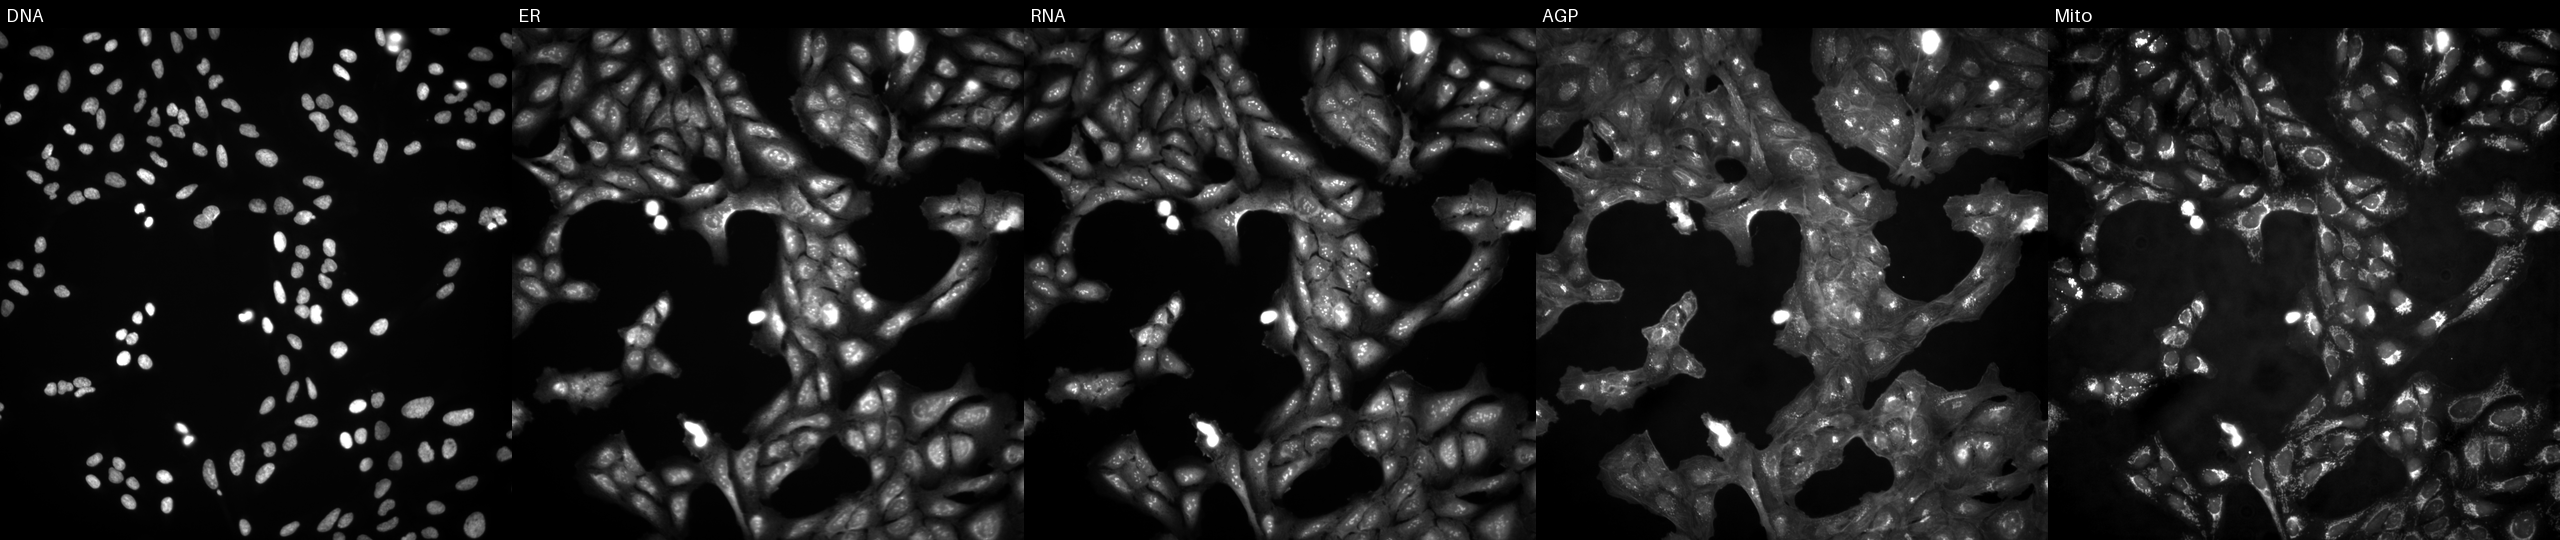
High-content fluorescence microscopy (Cell Painting). Cell line: U2OS. Perturbation: untreated (empty-well control). From left to right: DNA, ER, RNA, AGP, and Mito.